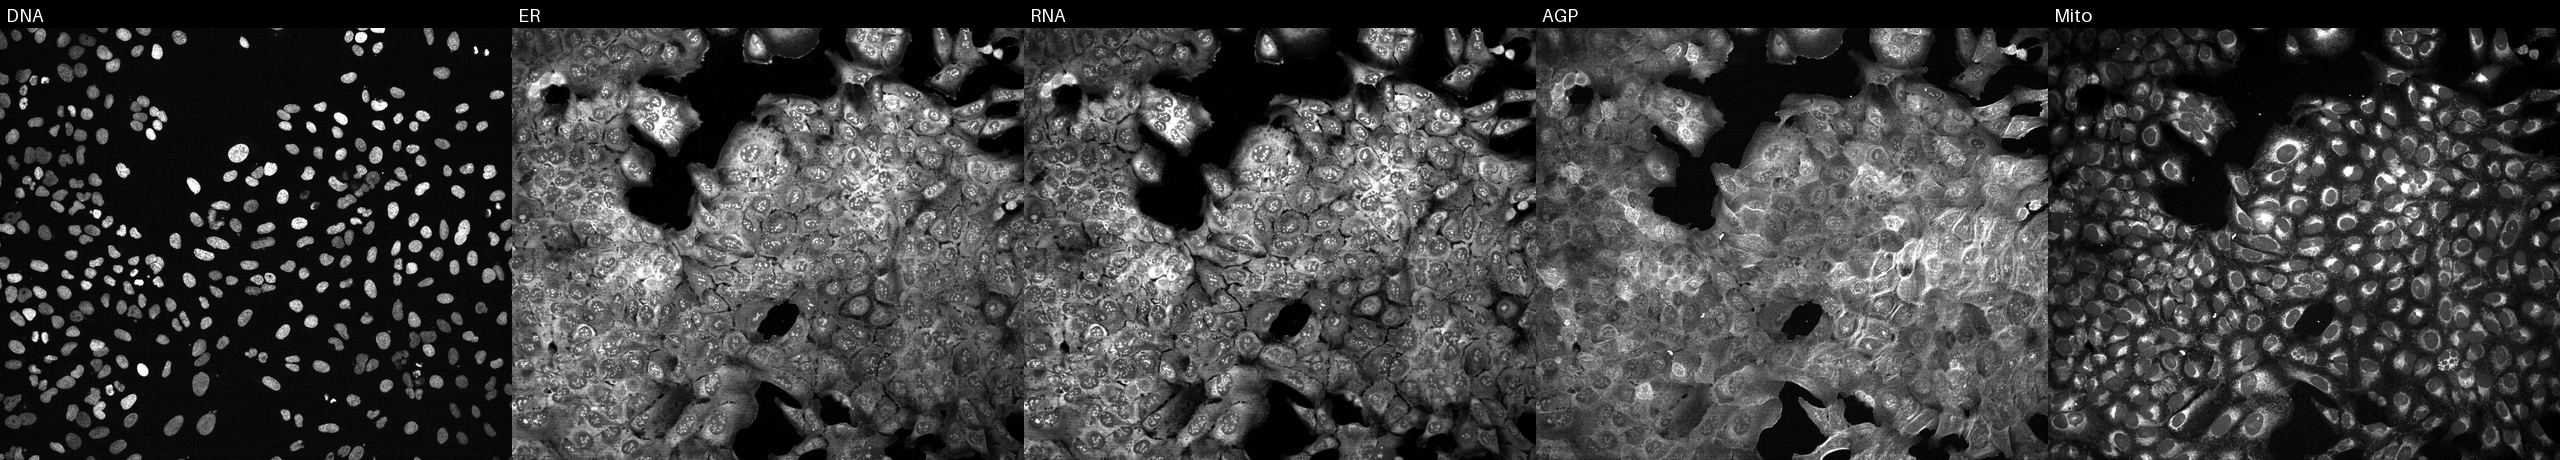
High-content fluorescence microscopy (Cell Painting). Cell line: U2OS. Perturbation: following CRISPR knockout of RAB2B. Channels (left→right): DNA, ER, RNA, AGP, and Mito.